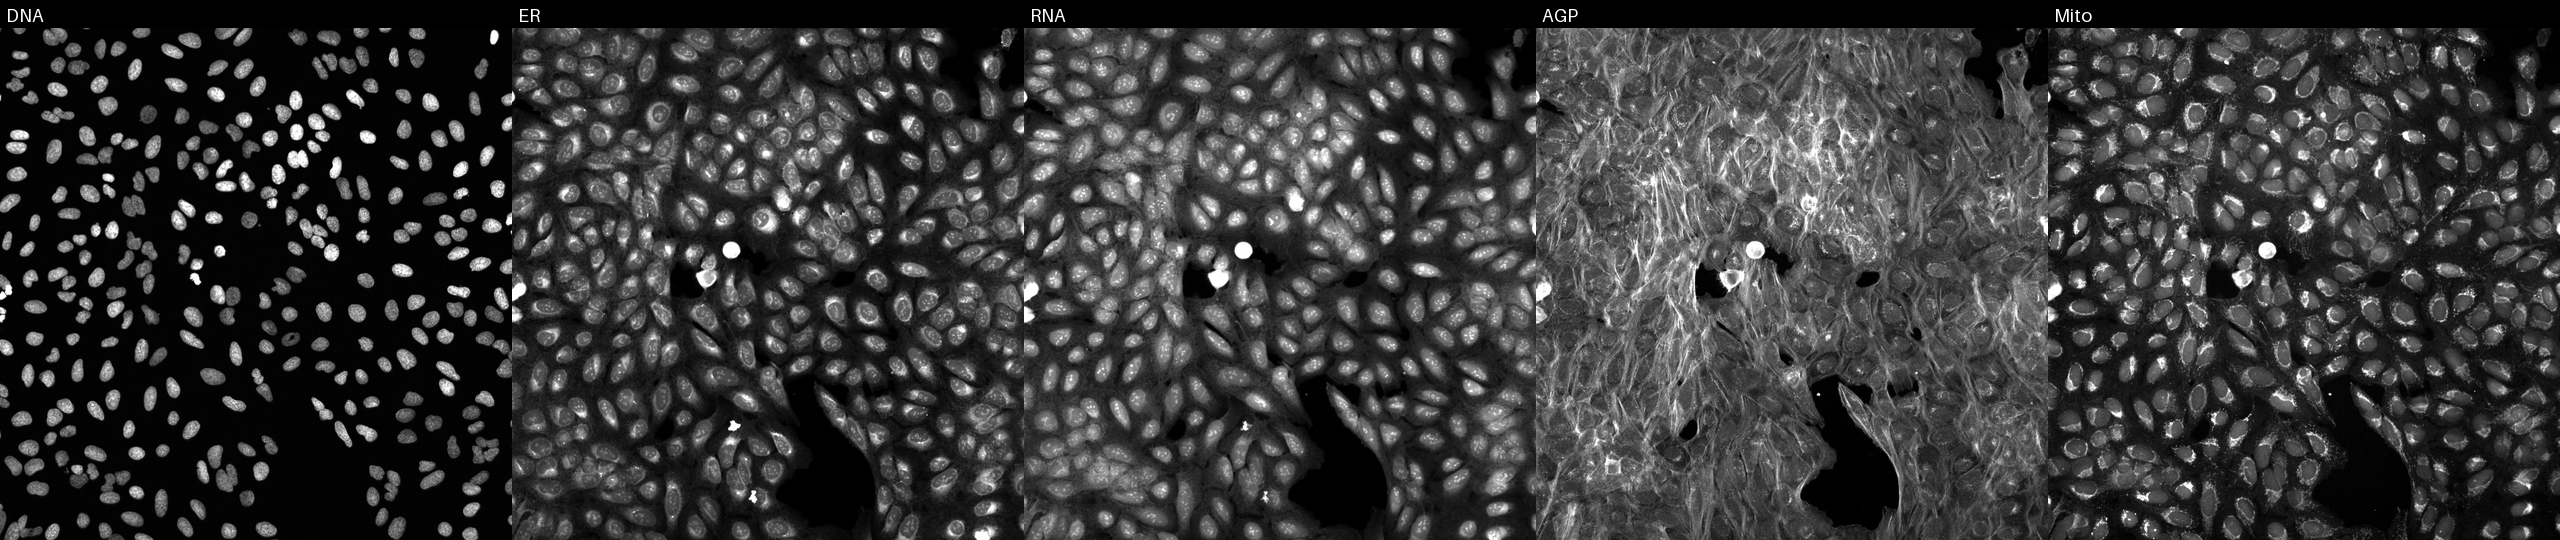
This image strip shows the five Cell Painting channels for a single field of U2OS cells treated with DMSO vehicle only (negative control). Panels show, left to right, DNA (nuclei); ER (endoplasmic reticulum); RNA (nucleoli and cytoplasmic RNA); AGP (actin cytoskeleton, Golgi, and plasma membrane); Mito (mitochondria).